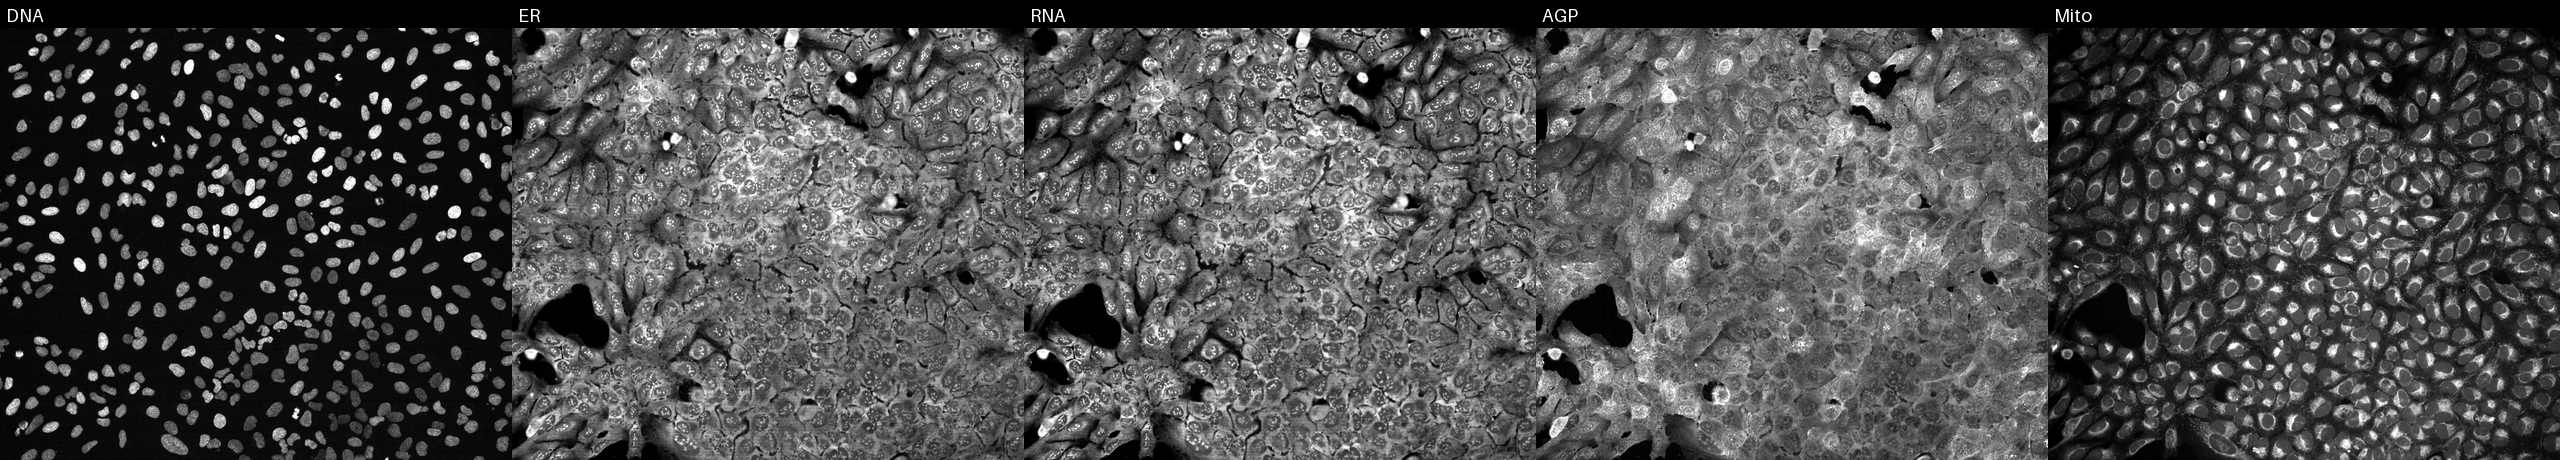
This image strip shows the five Cell Painting channels for a single field of U2OS cells with UGT1A7 knocked out by CRISPR (JUMP id JCP2022_807523). Channels (left→right): DNA (nuclei); ER (endoplasmic reticulum); RNA (nucleoli and cytoplasmic RNA); AGP (actin cytoskeleton, Golgi, and plasma membrane); Mito (mitochondria). Source 13, plate CP-CC9-R2-02, well J14.